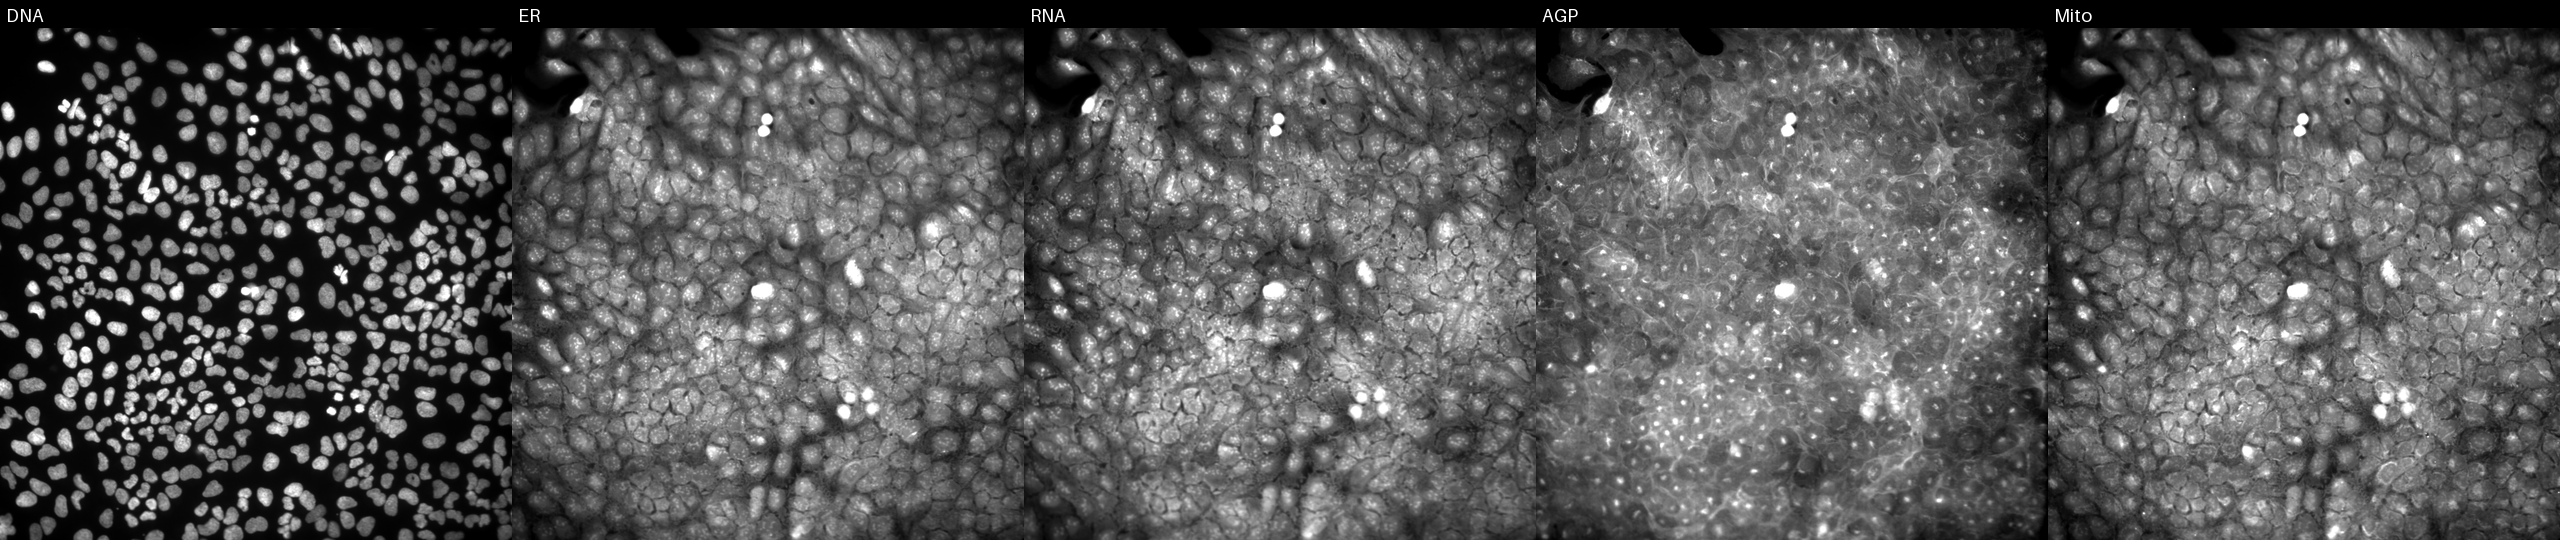
U2OS cells, Cell Painting assay, exposed to a small-molecule compound (InChIKey XNSVZGWHOCXOMJ-UHFFFAOYSA-N) (JUMP id JCP2022_104835). Channels (left→right): DNA (nuclei); ER (endoplasmic reticulum); RNA (nucleoli and cytoplasmic RNA); AGP (actin cytoskeleton, Golgi, and plasma membrane); Mito (mitochondria). Each panel is percentile-stretched 16-bit fluorescence.